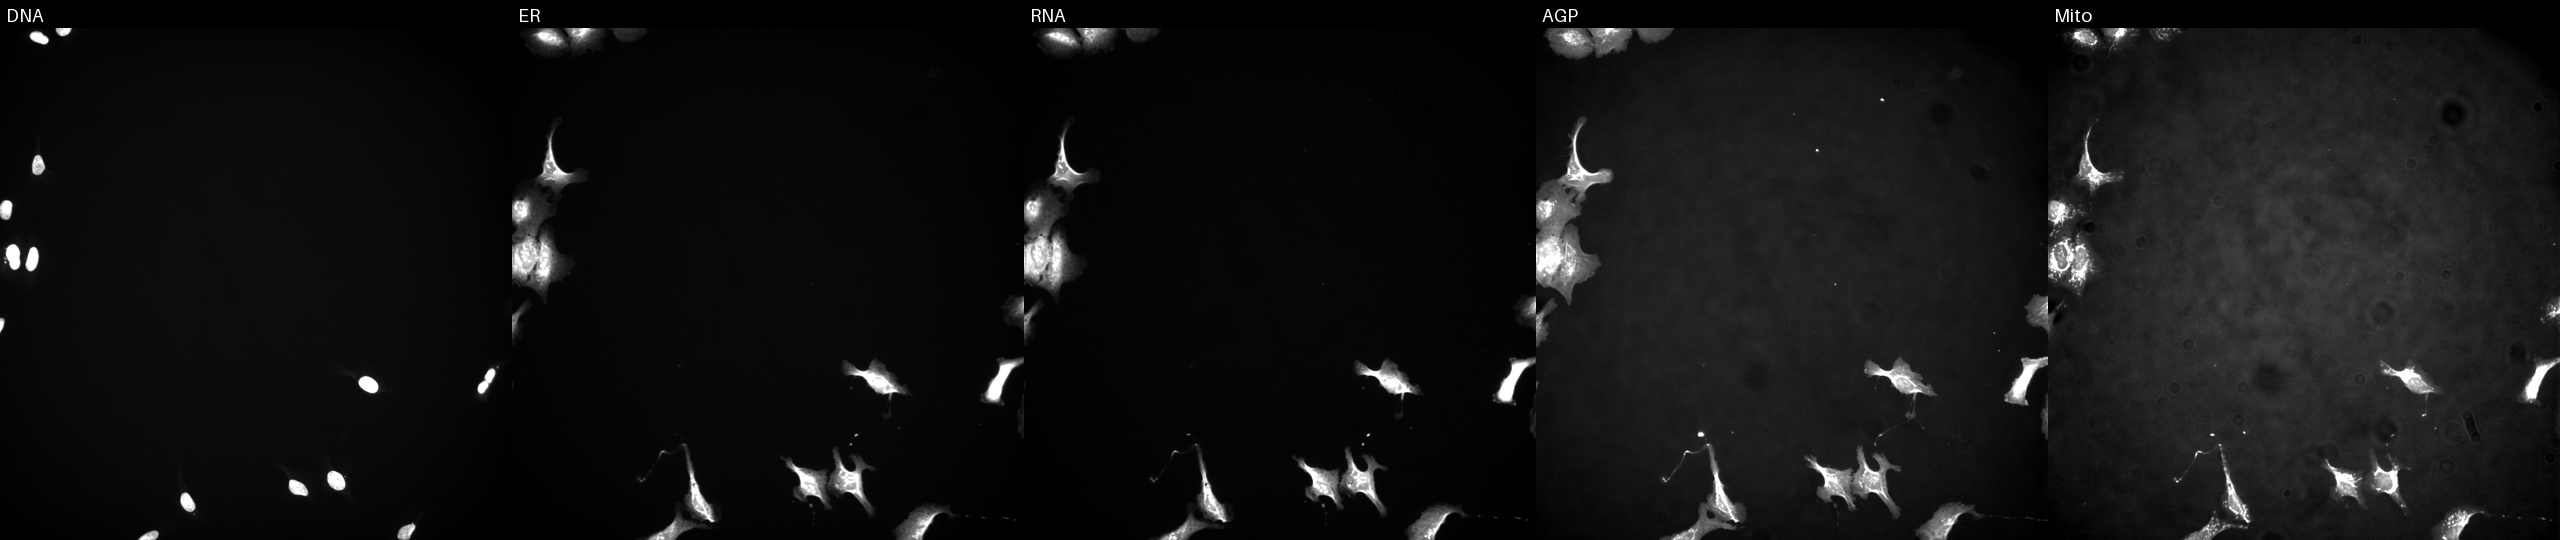
This image strip shows the five Cell Painting channels for a single field of U2OS cells overexpressing DAD1 via ORF transduction (JUMP id JCP2022_905688). Channels (left→right): DNA (nuclei); ER (endoplasmic reticulum); RNA (nucleoli and cytoplasmic RNA); AGP (actin cytoskeleton, Golgi, and plasma membrane); Mito (mitochondria).